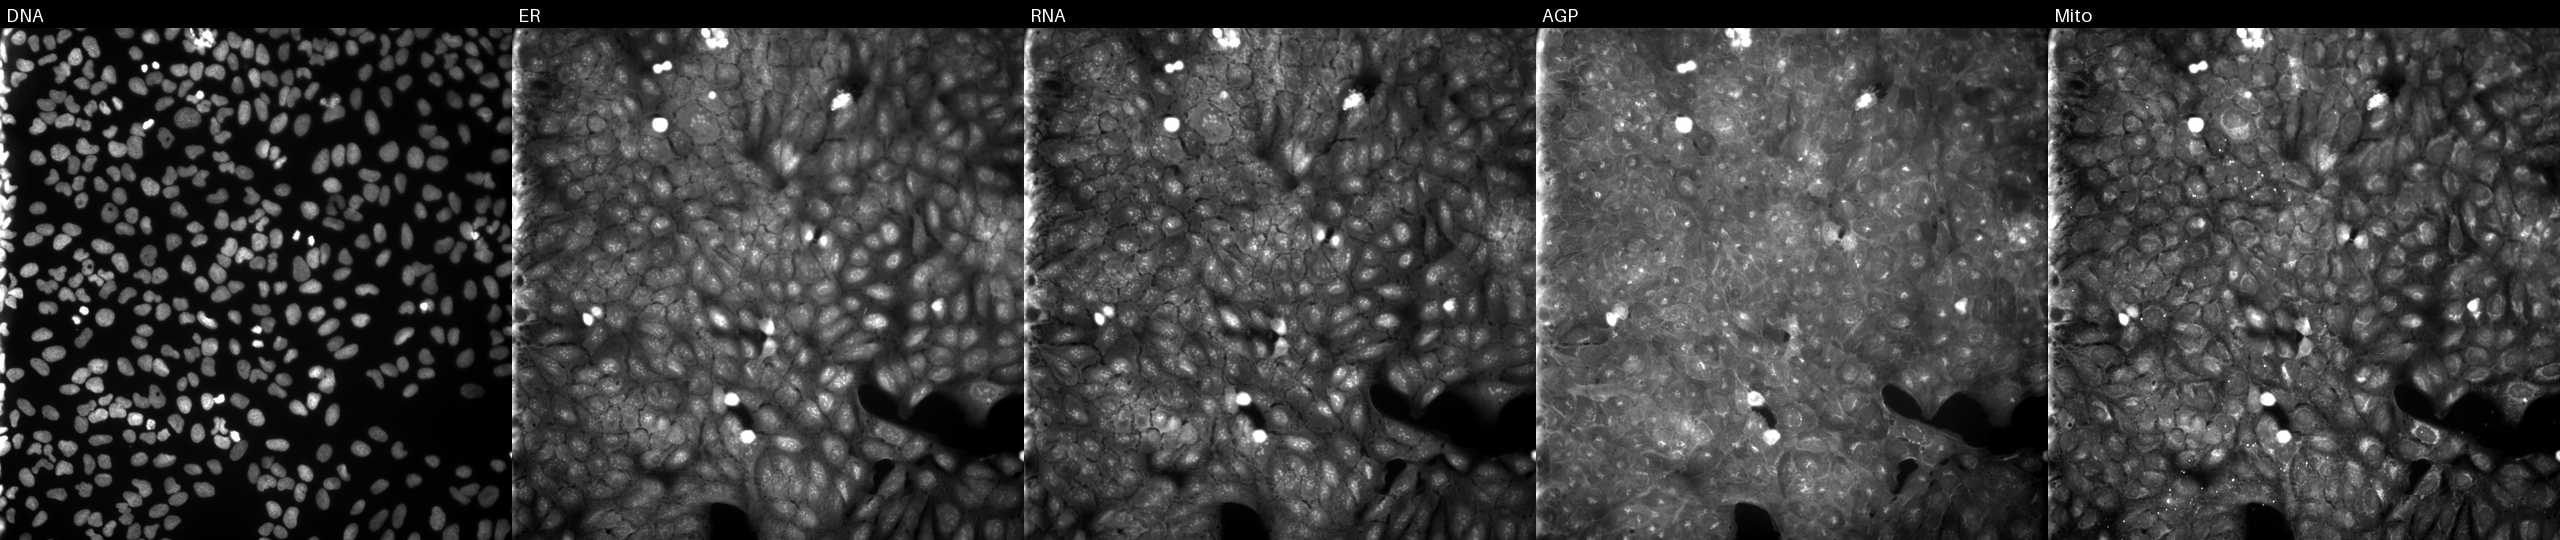
JUMP Cell Painting — COMPOUND plate. U2OS cells perturbed with a small-molecule compound (InChIKey XOVSKZMGQOOLCH-UHFFFAOYSA-N). Panels show, left to right, DNA (nuclei); ER (endoplasmic reticulum); RNA (nucleoli and cytoplasmic RNA); AGP (actin cytoskeleton, Golgi, and plasma membrane); Mito (mitochondria).